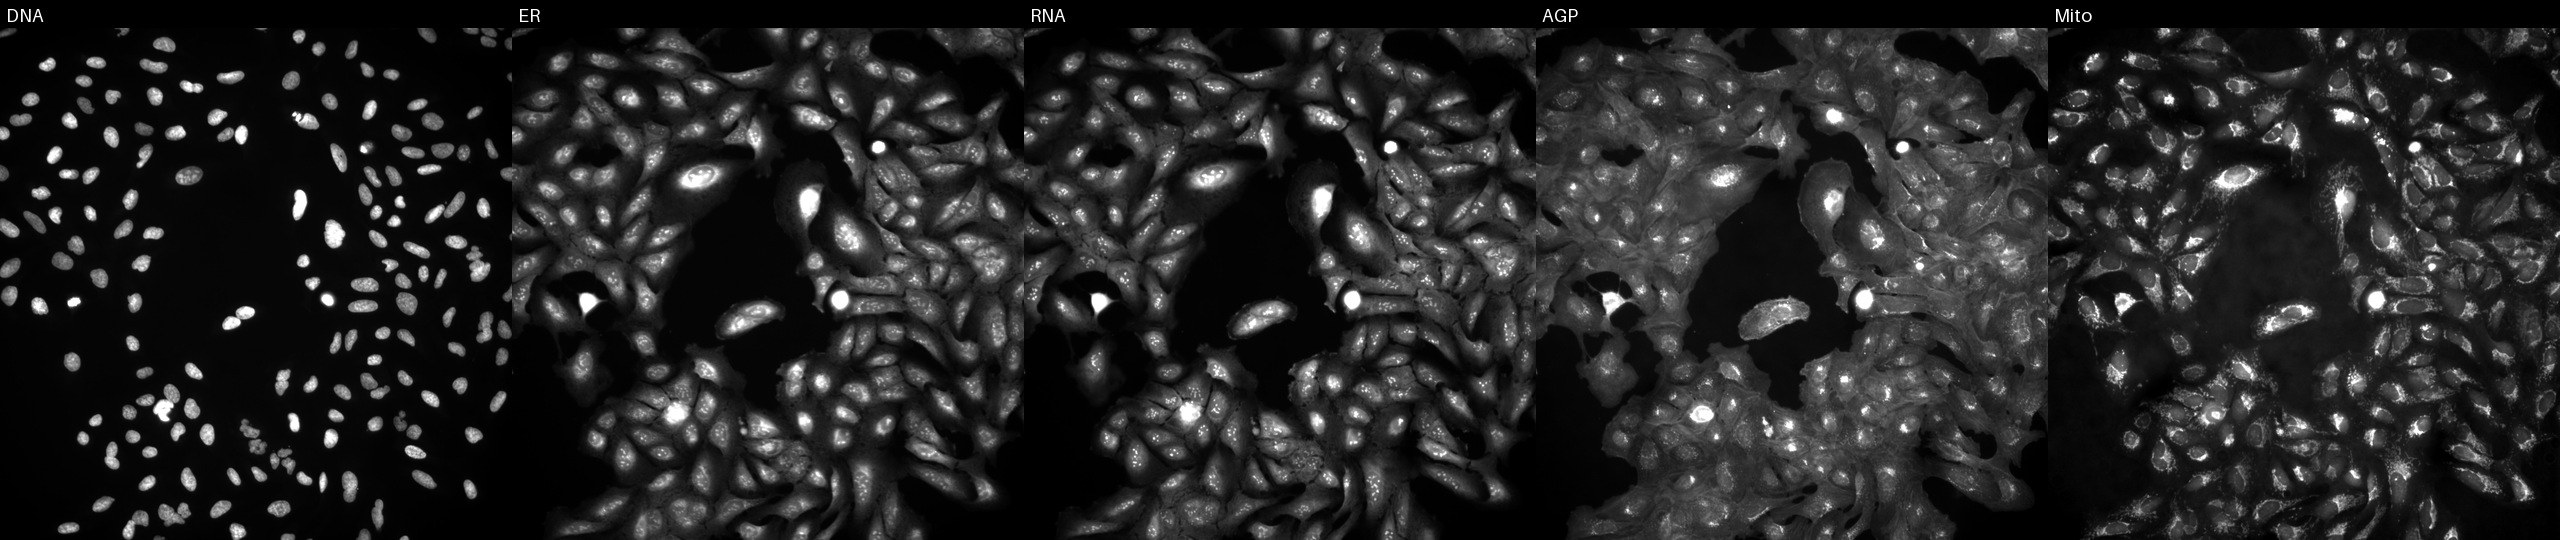
U2OS cells, Cell Painting assay, untreated (empty-well control) (JUMP id JCP2022_999999). From left to right: Hoechst 33342, concanavalin A, SYTO 14, phalloidin and WGA, MitoTracker. Each panel is percentile-stretched 16-bit fluorescence. Source 4, plate BR00123946, well L11.